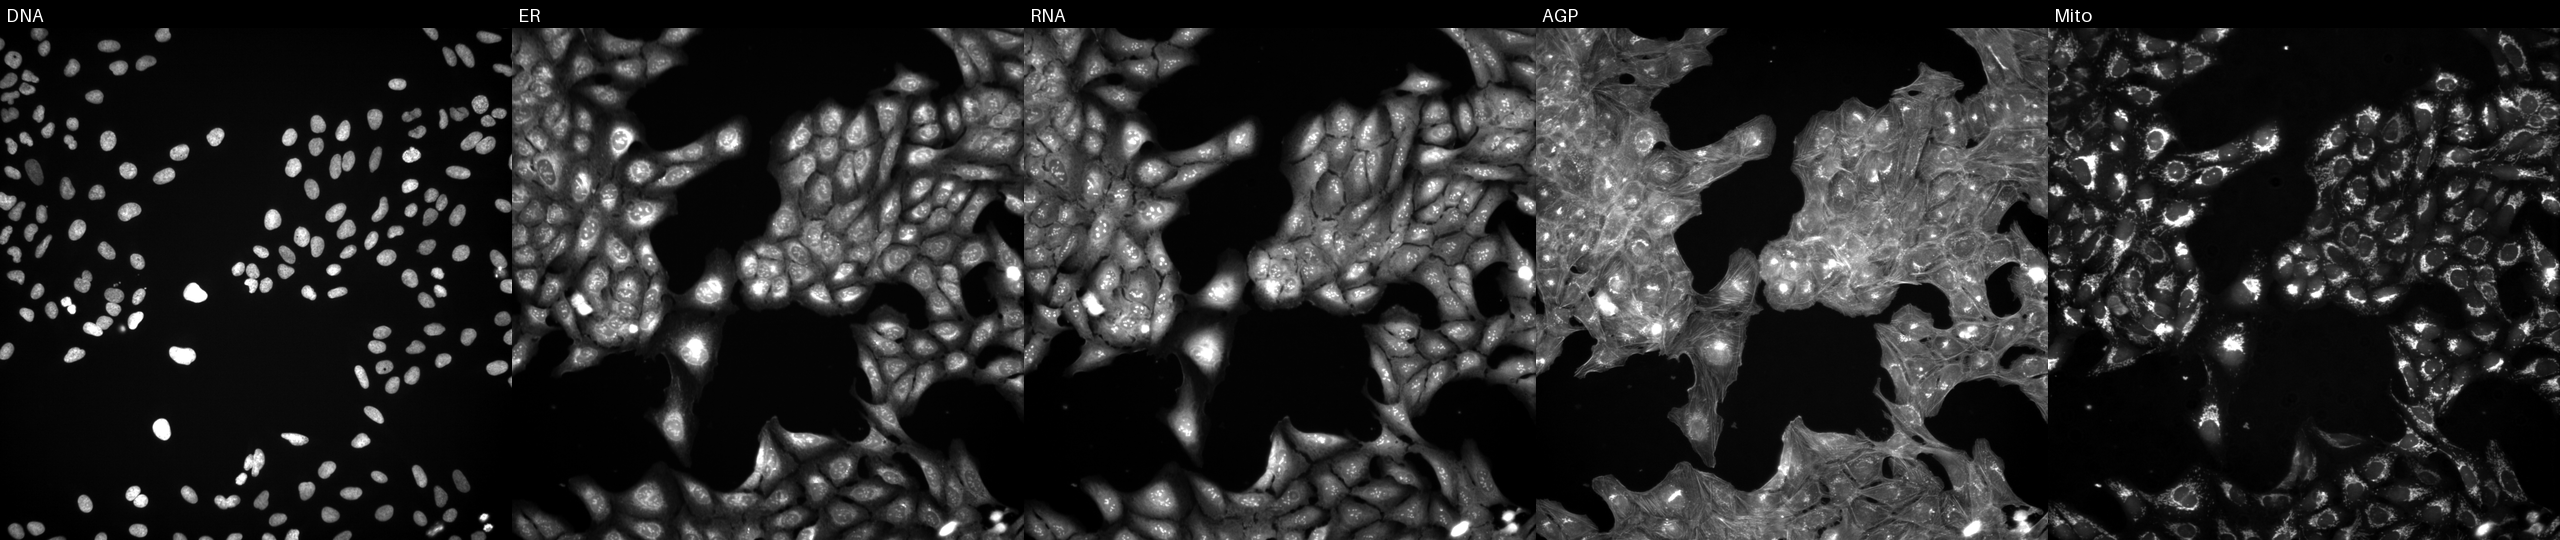
JUMP Cell Painting — TARGET2 plate. U2OS cells perturbed with a small-molecule compound (InChIKey JDKKNQACNITFEA-UHFFFAOYSA-N) (JUMP id JCP2022_039047). From left to right: Hoechst 33342, concanavalin A, SYTO 14, phalloidin and WGA, MitoTracker. Source 3, plate JCPQC051, well O10.